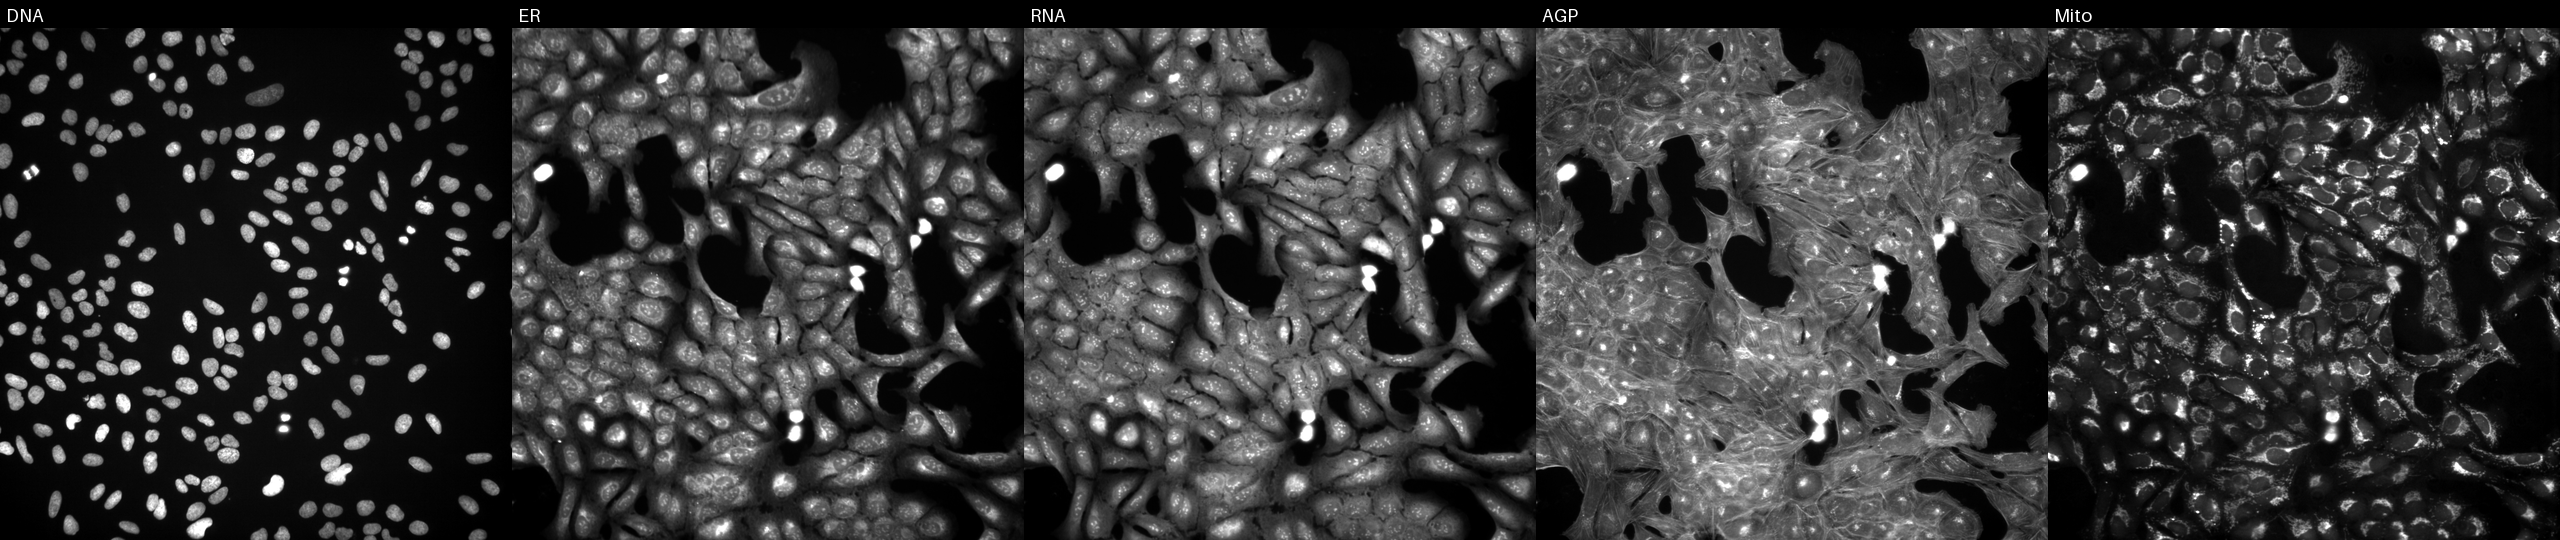
JUMP Cell Painting — TARGET2 plate. U2OS cells exposed to DMSO alone as a negative control. Channels (left→right): DNA, ER, RNA, AGP, and Mito.